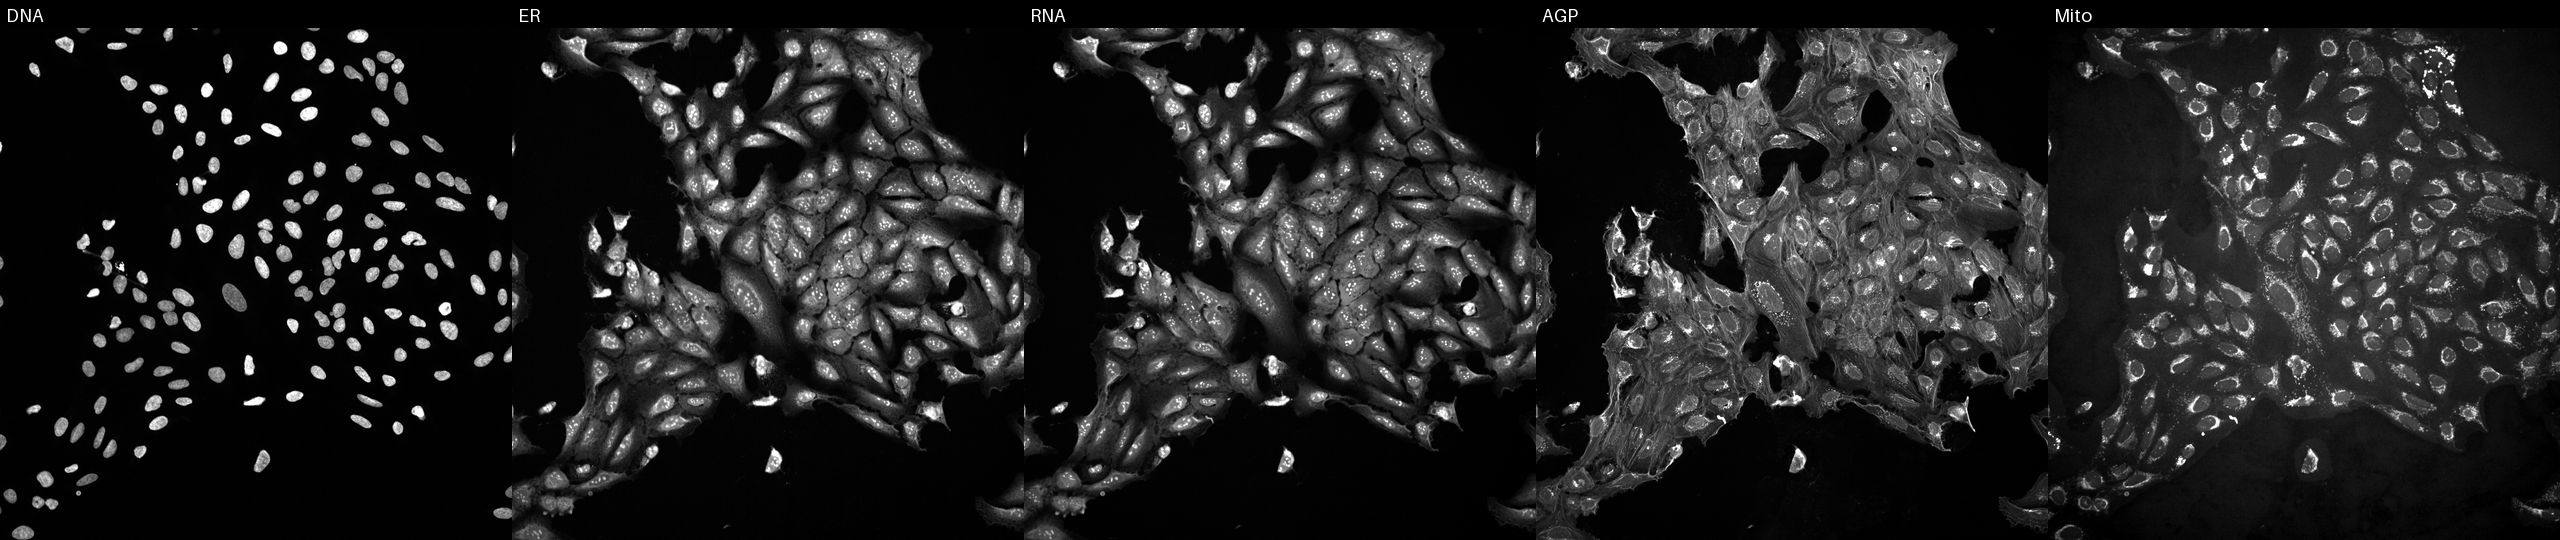
This image strip shows the five Cell Painting channels for a single field of U2OS cells treated with a small-molecule compound (InChIKey CVBPHPBFGHMWDL-UHFFFAOYSA-N). Panels show, left to right, Hoechst 33342, concanavalin A, SYTO 14, phalloidin and WGA, MitoTracker.